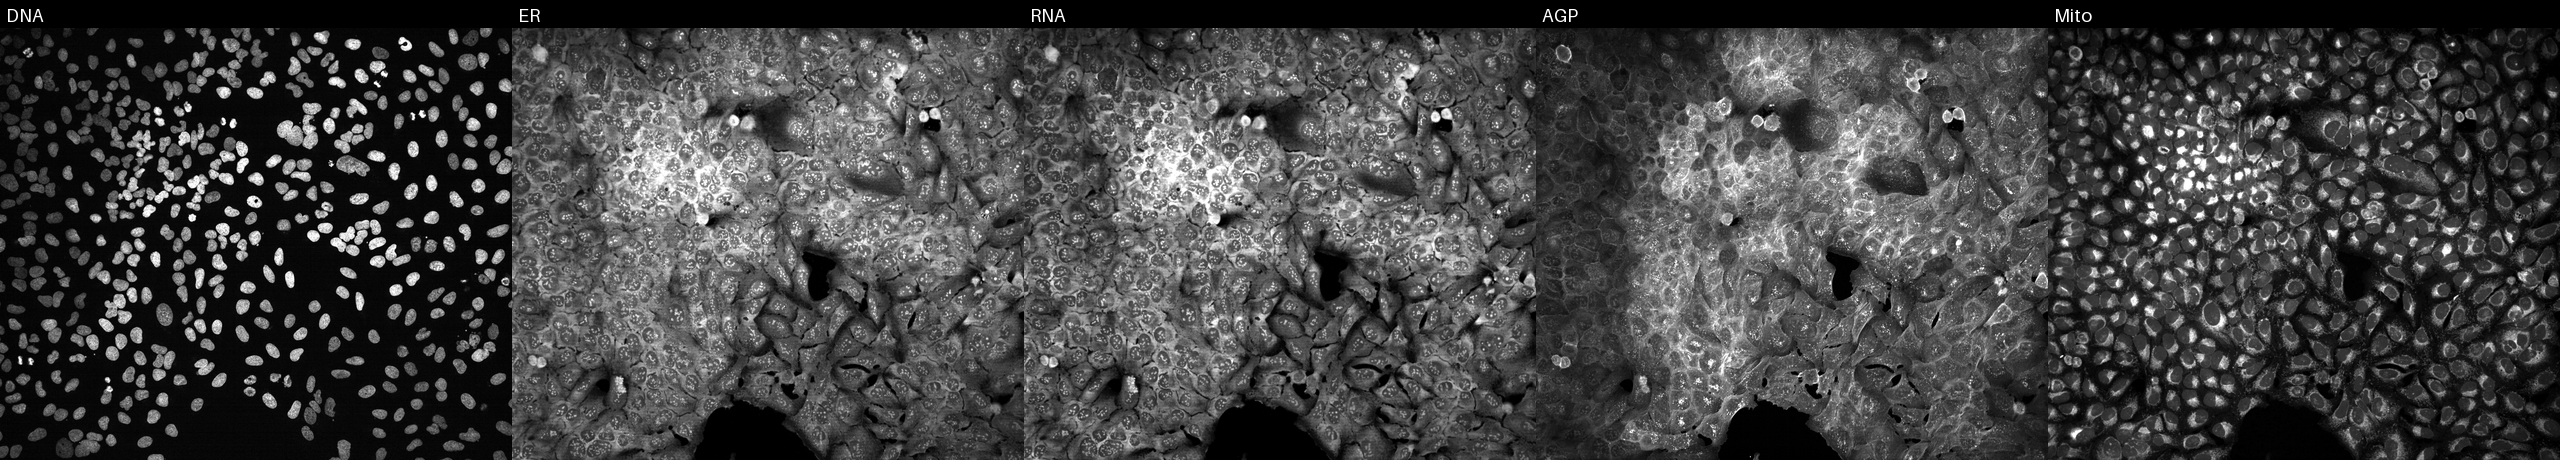
Five-channel Cell Painting image of U2OS cells following CRISPR knockout of DPYSL4 (JUMP id JCP2022_801909). Panels show, left to right, Hoechst 33342, concanavalin A, SYTO 14, phalloidin and WGA, MitoTracker.